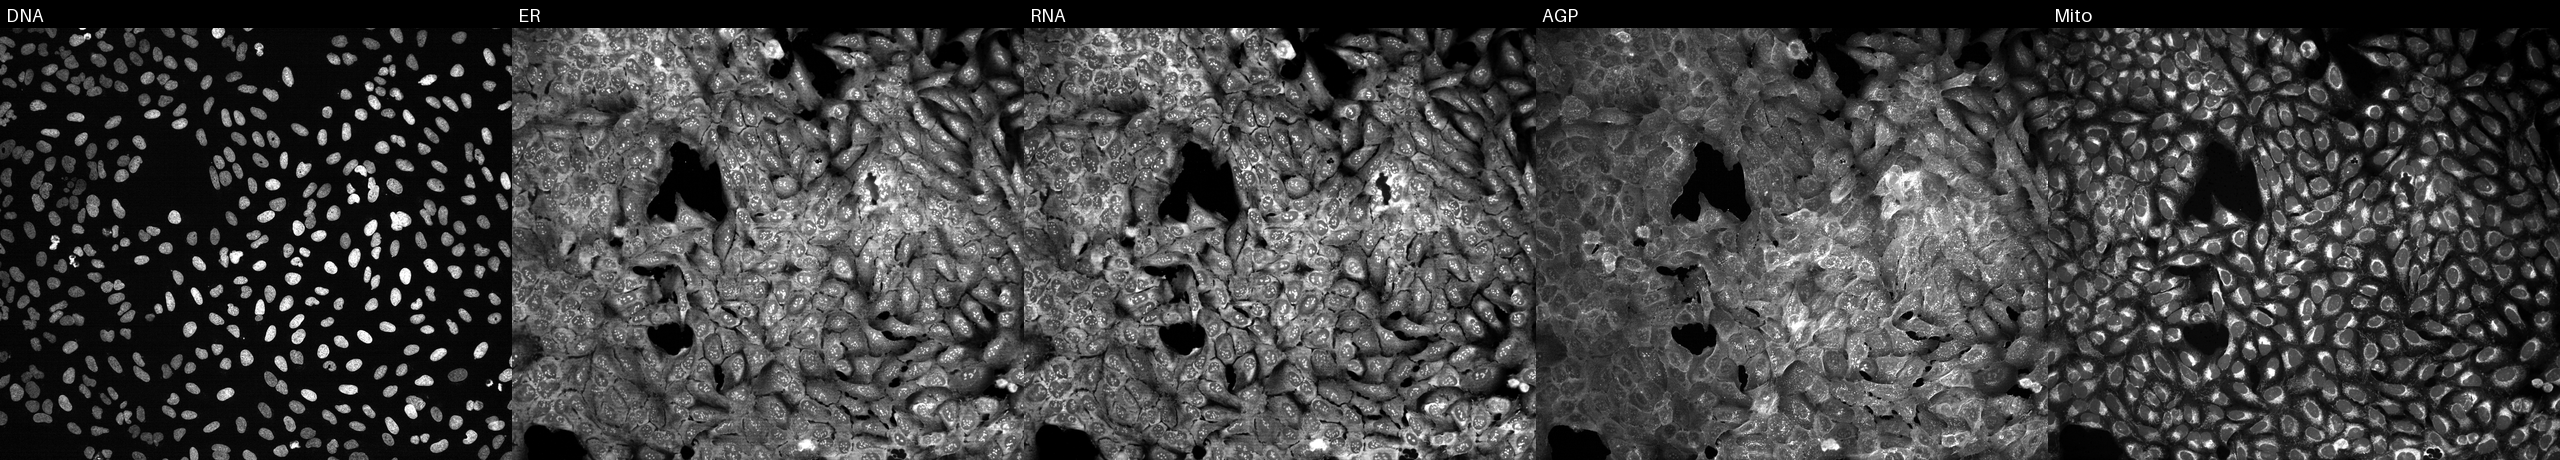
The five panels, left to right, show Hoechst 33342, concanavalin A, SYTO 14, phalloidin and WGA, MitoTracker. U2OS osteosarcoma cells with CPA2 knocked out by CRISPR (JUMP id JCP2022_801465). Cell Painting assay, JUMP-CP dataset.